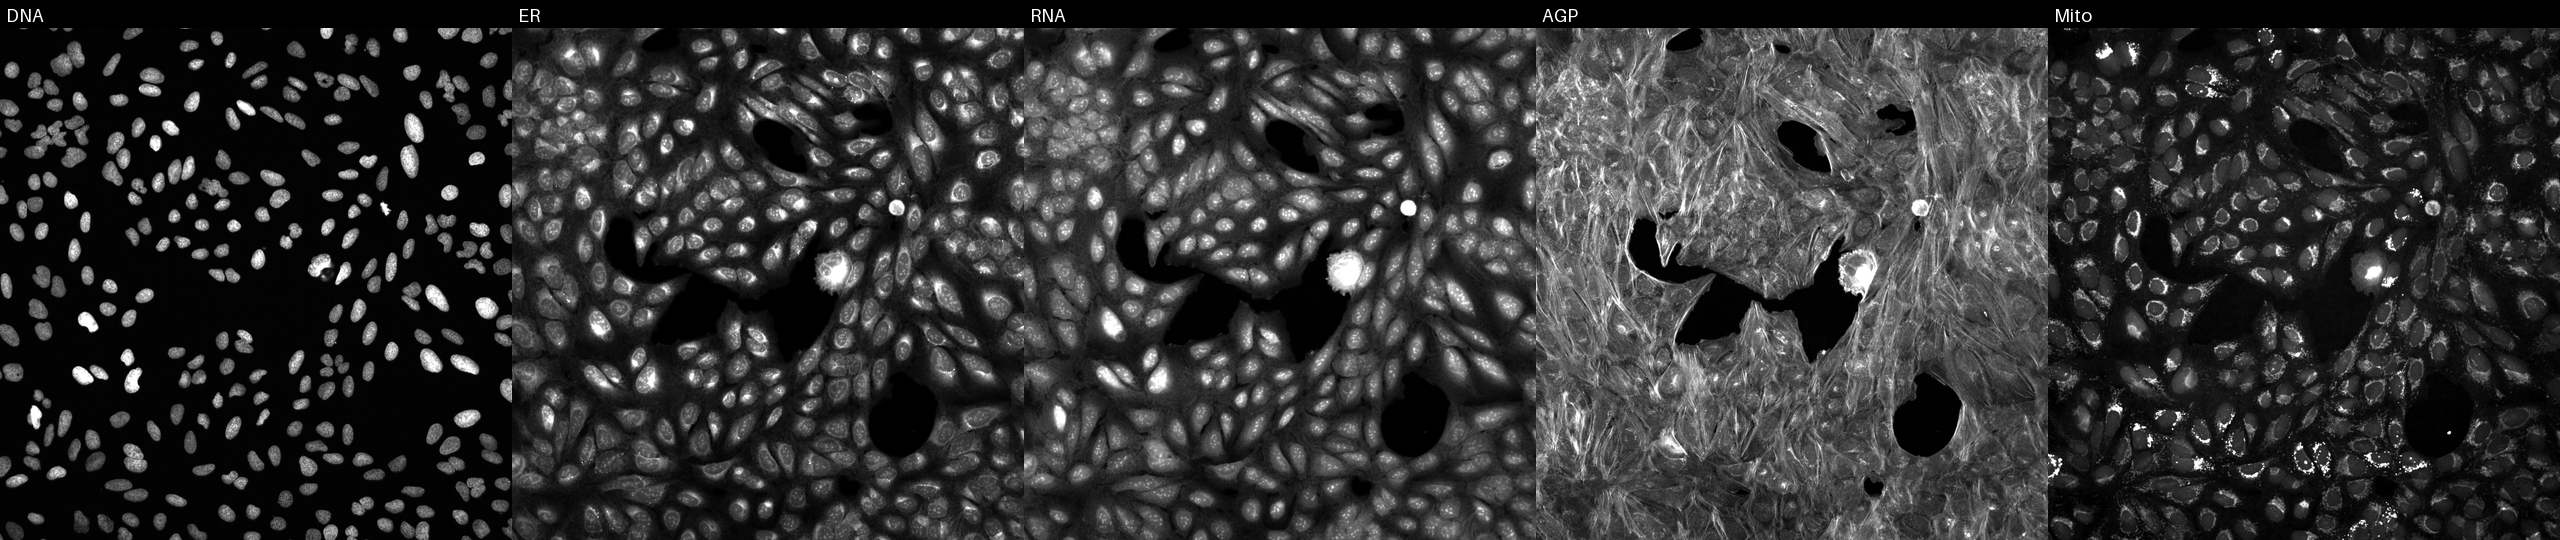
This image strip shows the five Cell Painting channels for a single field of U2OS cells treated with DMSO vehicle only (negative control) (JUMP id JCP2022_033924). The five panels, left to right, show DNA (nuclei); ER (endoplasmic reticulum); RNA (nucleoli and cytoplasmic RNA); AGP (actin cytoskeleton, Golgi, and plasma membrane); Mito (mitochondria). Source 6, plate 110000293082, well D23.